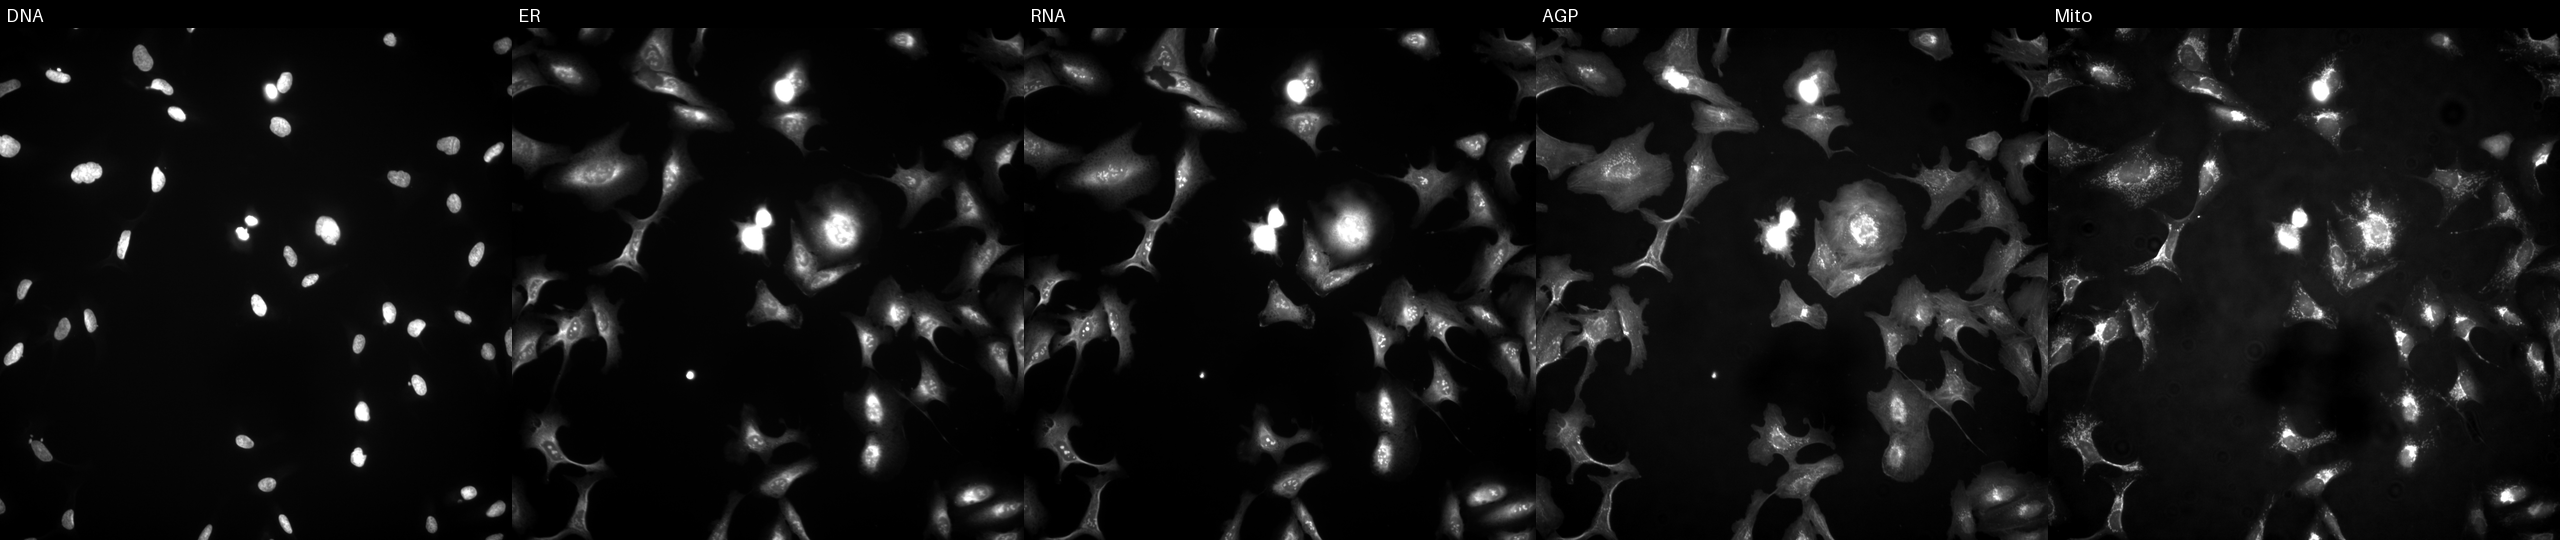
Five-channel Cell Painting image of U2OS cells transduced with an ORF construct for TMEM51-AS1. From left to right: Hoechst 33342, concanavalin A, SYTO 14, phalloidin and WGA, MitoTracker.